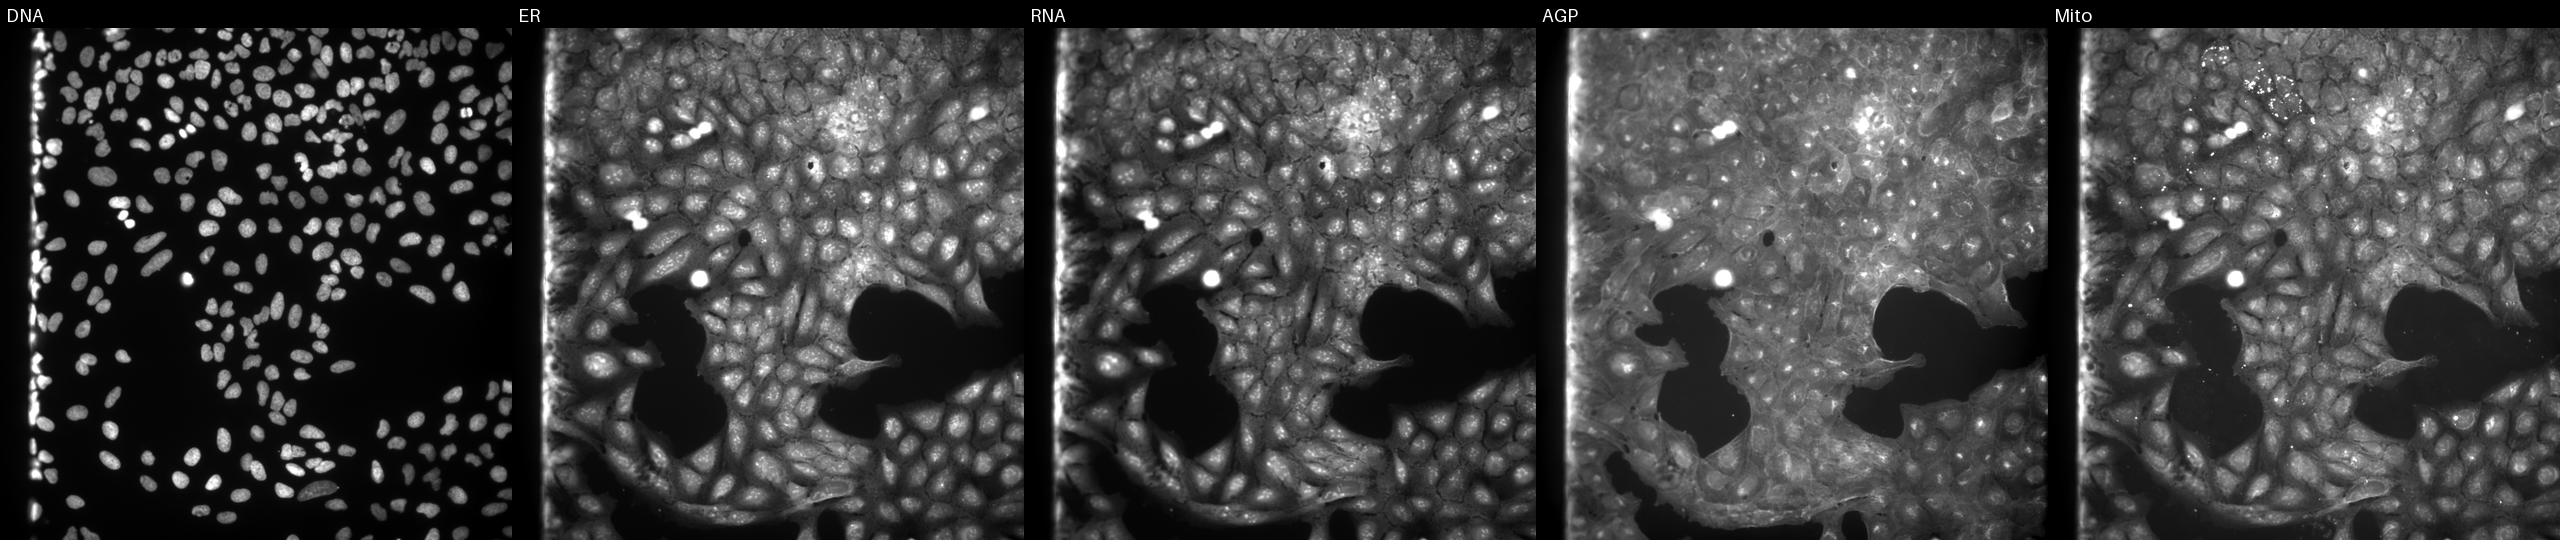
U2OS cells, Cell Painting assay, exposed to a small-molecule compound (JUMP id JCP2022_007870). The five panels, left to right, show DNA, ER, RNA, AGP, and Mito. Each panel is percentile-stretched 16-bit fluorescence.